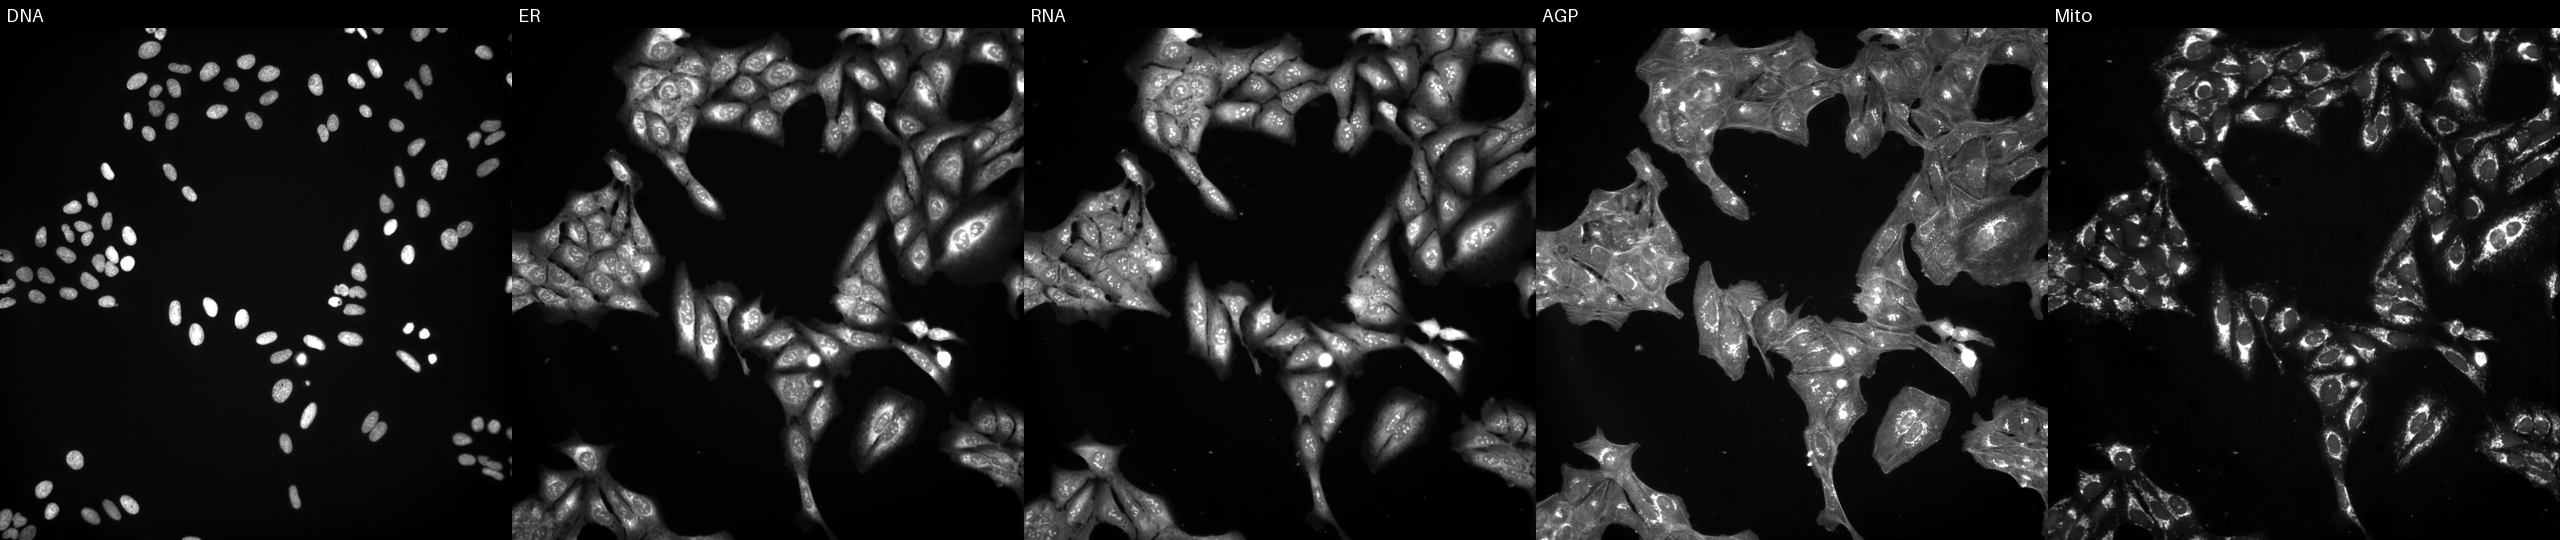
High-content fluorescence microscopy (Cell Painting). Cell line: U2OS. Perturbation: exposed to a small-molecule compound (InChIKey WFFKMNOPSRAFMP-UHFFFAOYSA-N) (JUMP id JCP2022_098360). Panels show, left to right, DNA, ER, RNA, AGP, and Mito.